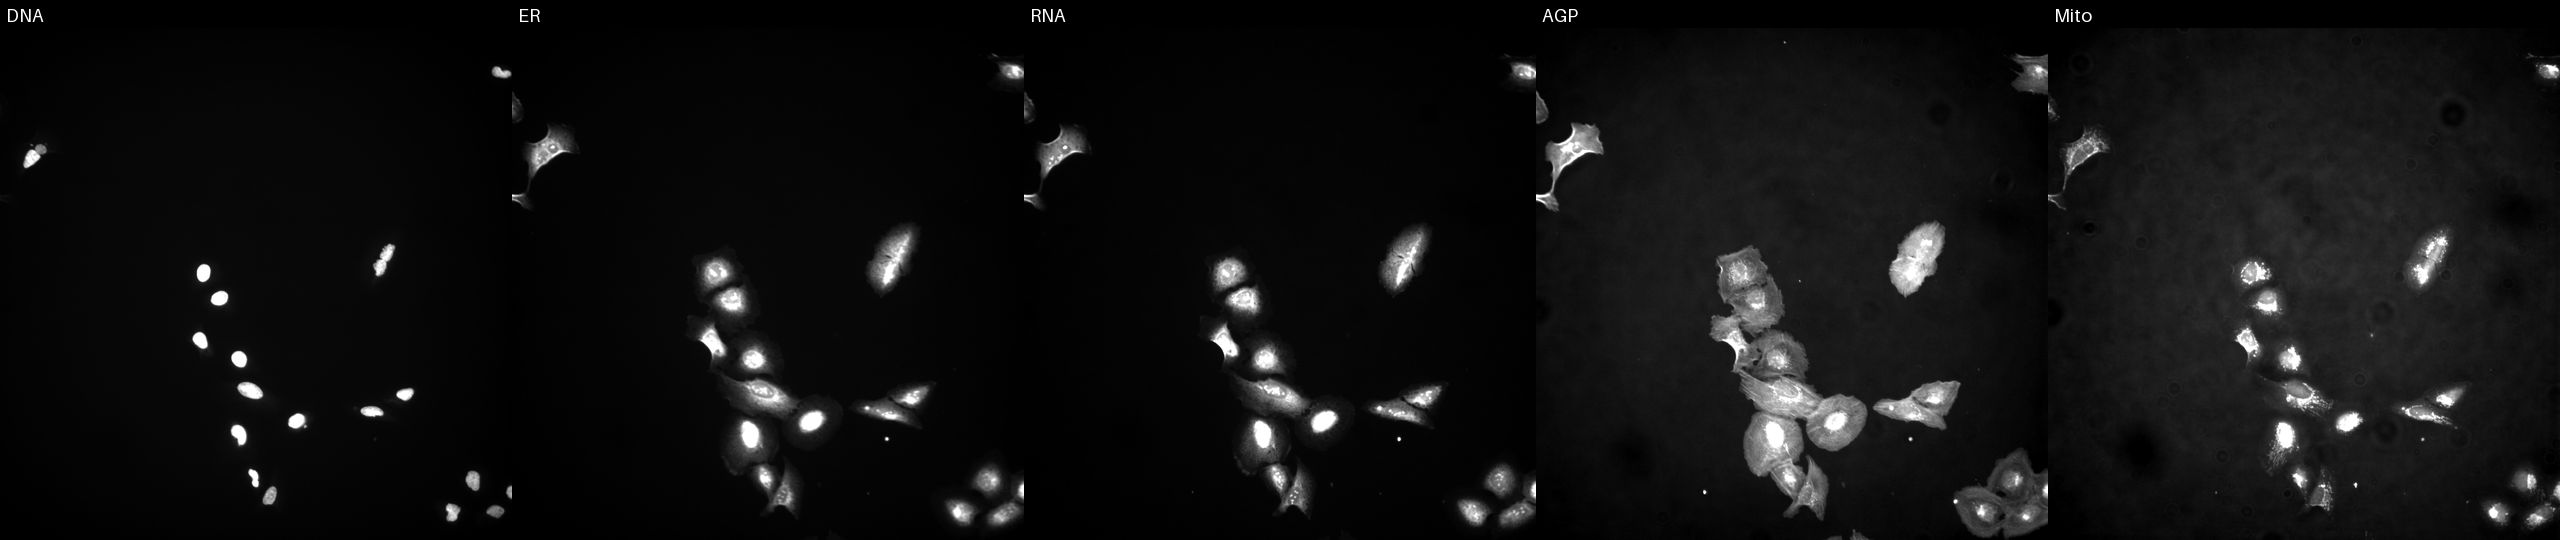
This image strip shows the five Cell Painting channels for a single field of U2OS cells transduced with an ORF construct for IGSF6. Panels show, left to right, DNA (nuclei); ER (endoplasmic reticulum); RNA (nucleoli and cytoplasmic RNA); AGP (actin cytoskeleton, Golgi, and plasma membrane); Mito (mitochondria). Source 4, plate BR00124784, well M15.